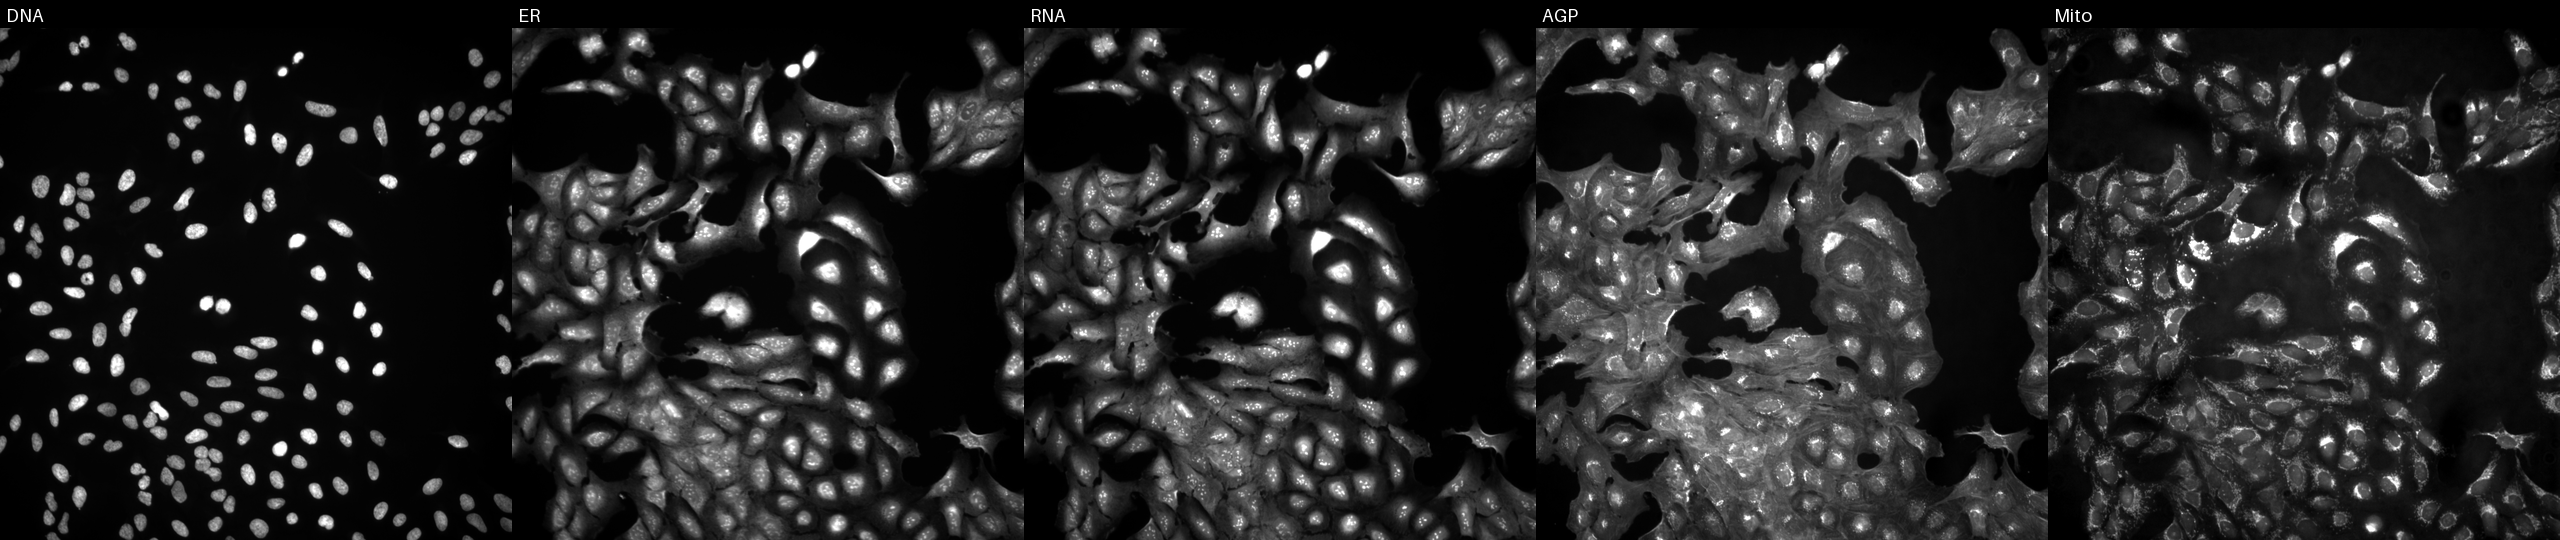
Five-channel Cell Painting image of U2OS cells untreated (empty-well control). From left to right: DNA, ER, RNA, AGP, and Mito. Source 4, plate BR00123946, well L03.